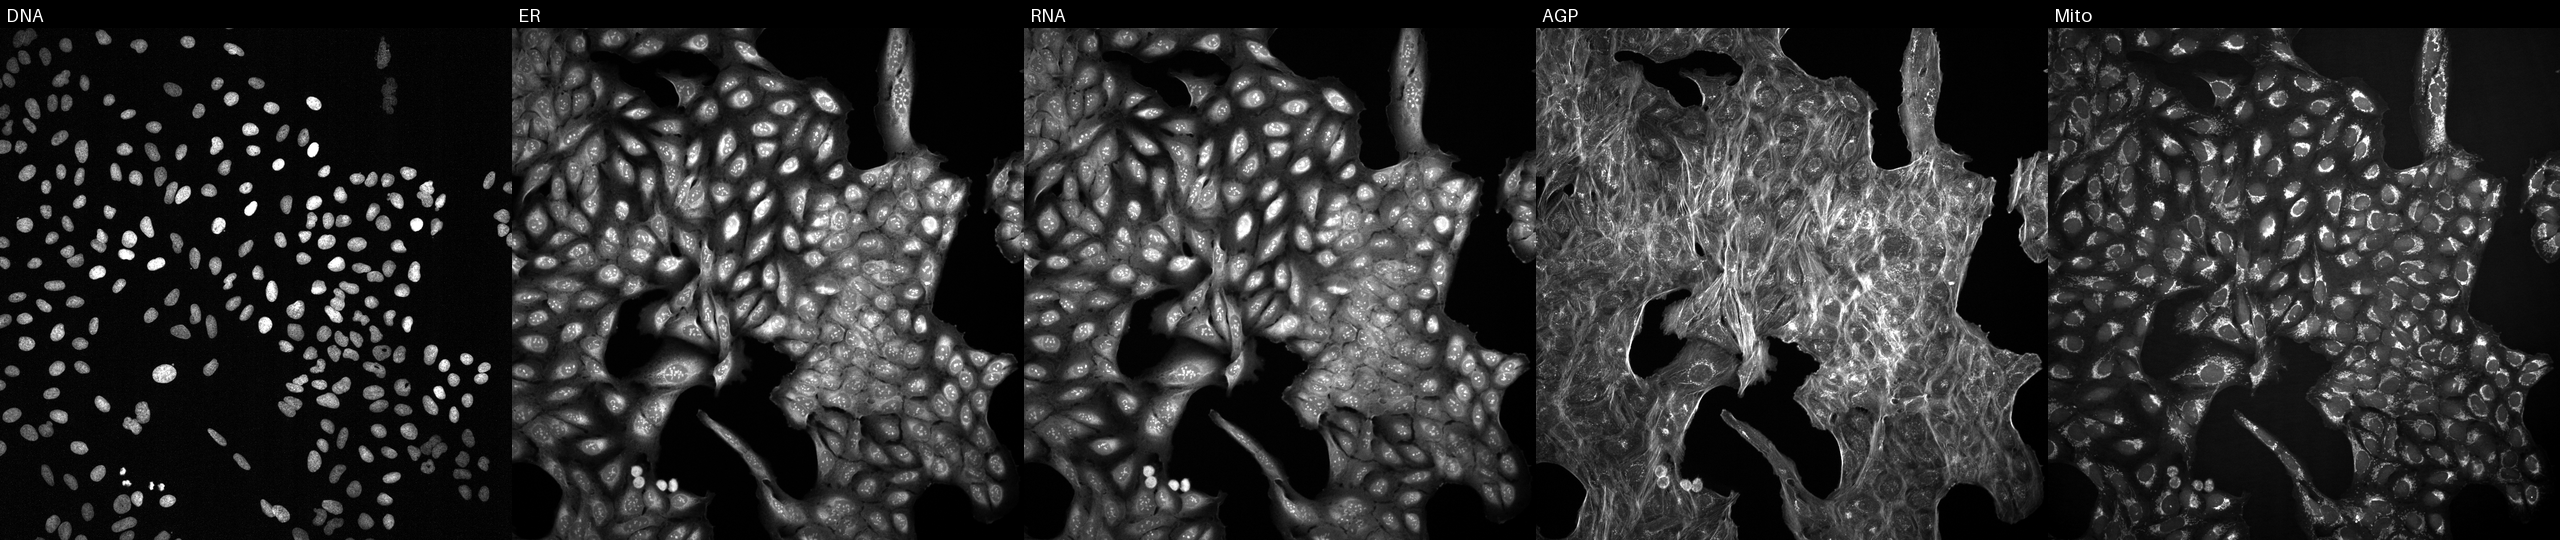
From left to right: DNA, ER, RNA, AGP, and Mito. U2OS osteosarcoma cells exposed to a small-molecule compound (InChIKey VCKUSRYTPJJLNI-UHFFFAOYSA-N). Cell Painting assay, JUMP-CP dataset. Source 2, plate 1053600674, well N24.